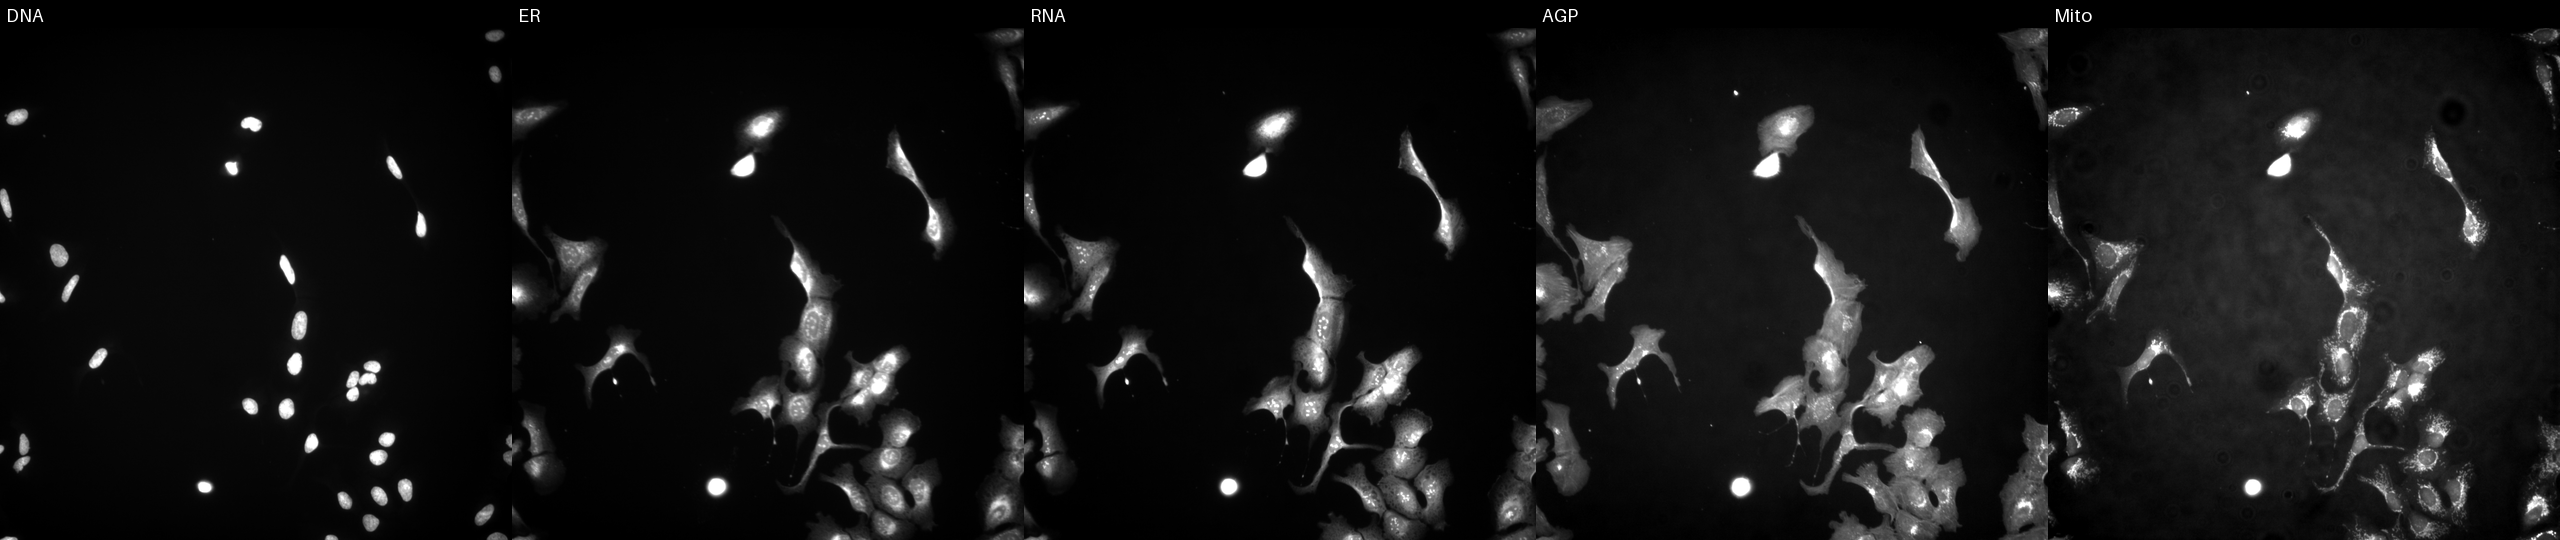
U2OS cells, Cell Painting assay, transduced with an ORF construct for ATP5PF (JUMP id JCP2022_900124). Channels (left→right): DNA, ER, RNA, AGP, and Mito. Each panel is percentile-stretched 16-bit fluorescence.